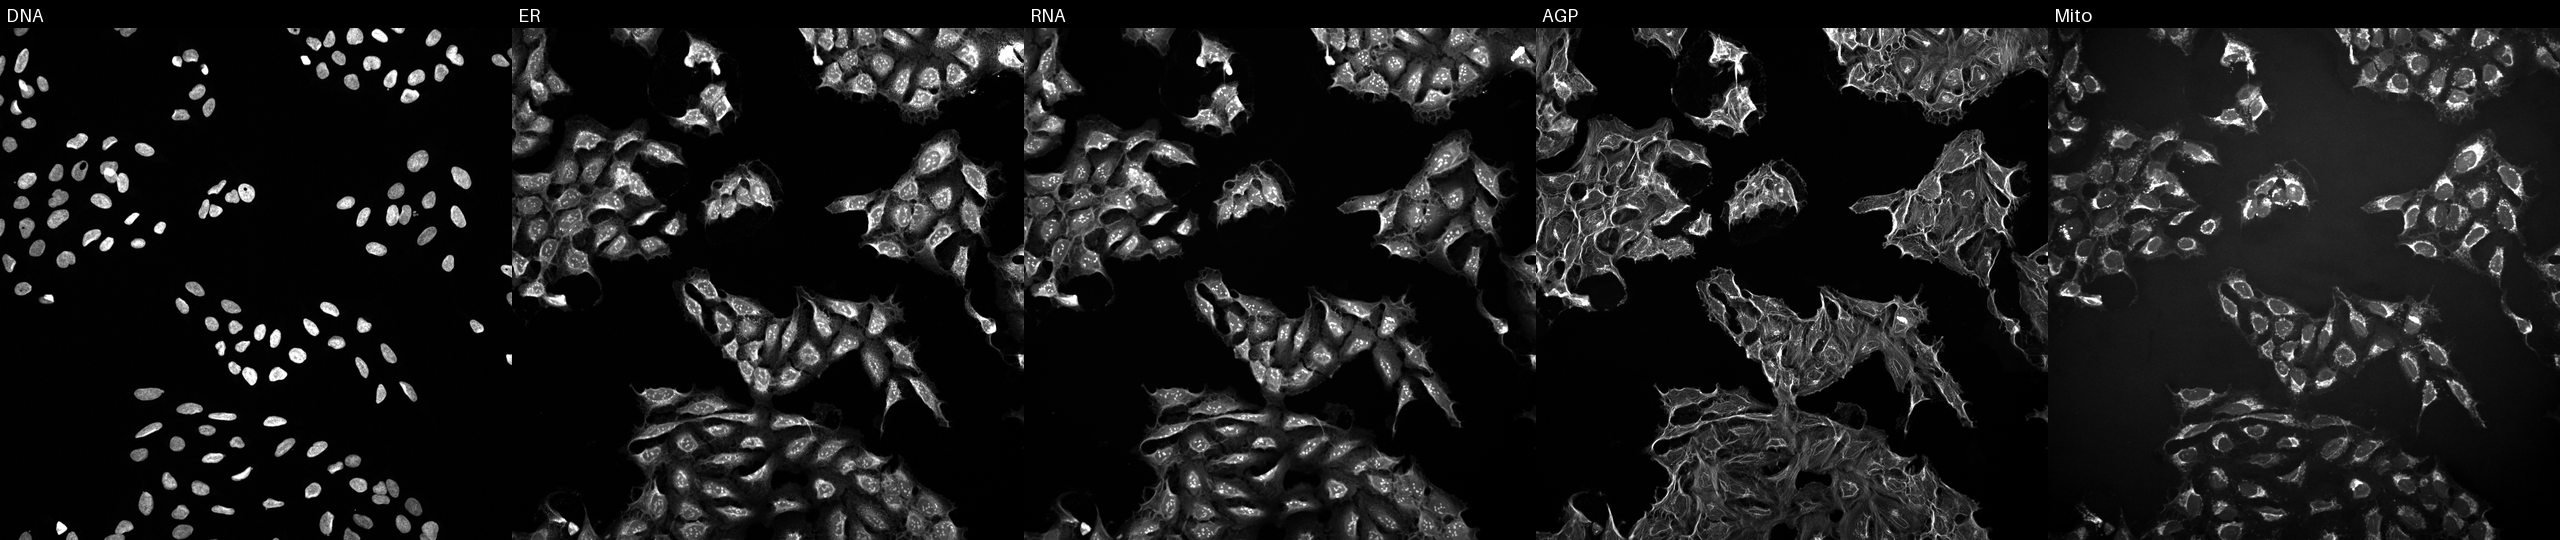
U2OS cells, Cell Painting assay, treated with a small-molecule compound. Panels show, left to right, DNA, ER, RNA, AGP, and Mito. Each panel is percentile-stretched 16-bit fluorescence. Source 10, plate Dest210726-160150, well P06.